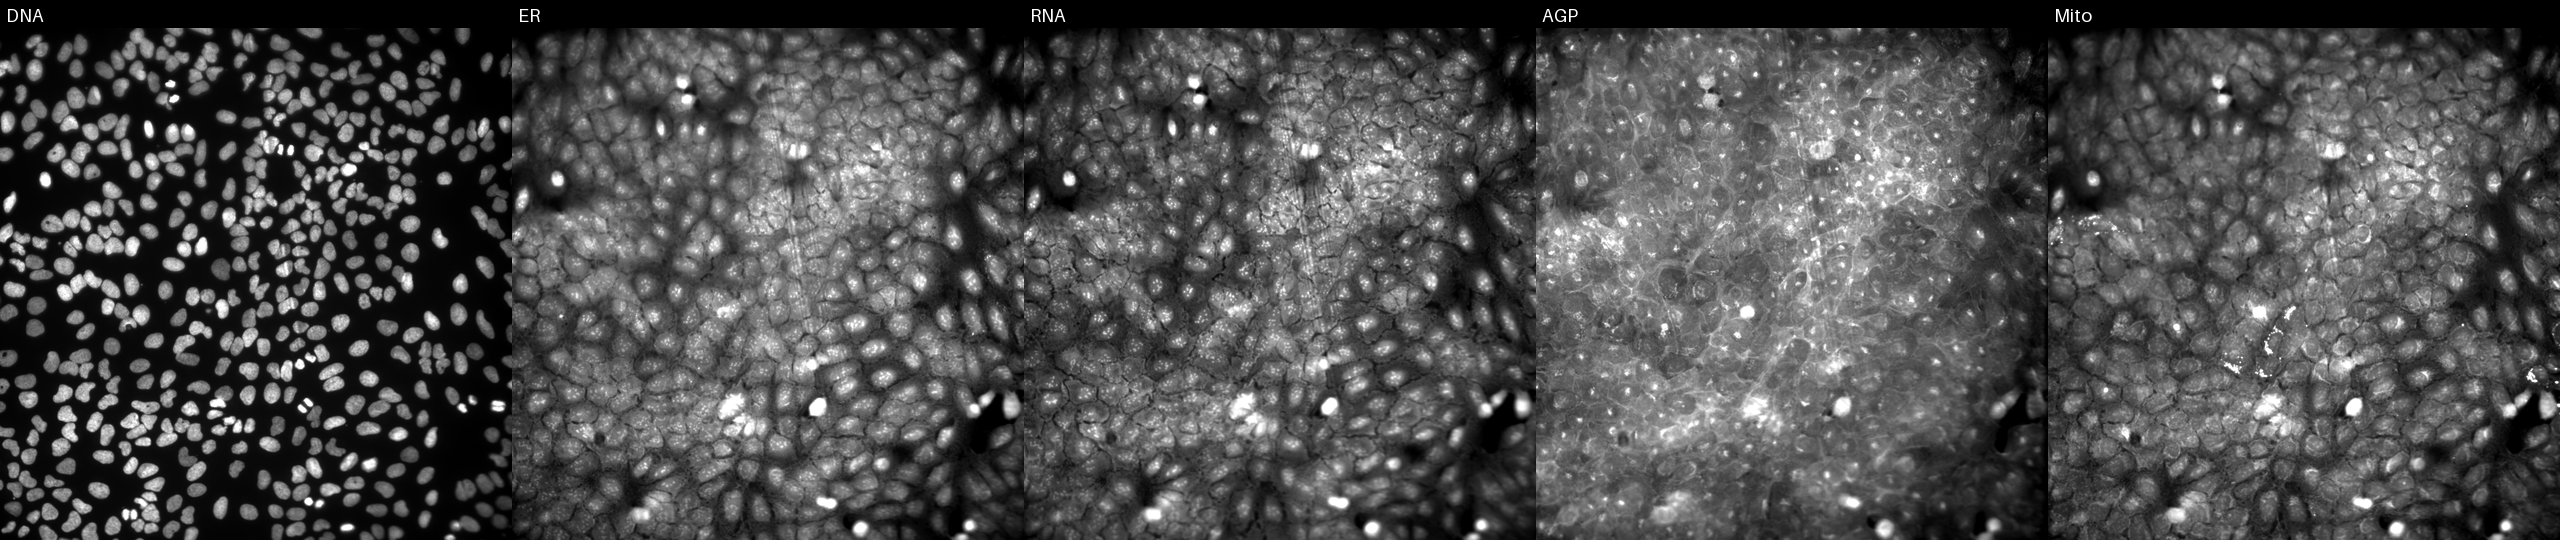
From left to right: DNA (nuclei); ER (endoplasmic reticulum); RNA (nucleoli and cytoplasmic RNA); AGP (actin cytoskeleton, Golgi, and plasma membrane); Mito (mitochondria). U2OS osteosarcoma cells treated with a small-molecule compound (InChIKey CRWMBLJZLRVWQS-UHFFFAOYSA-N) (JUMP id JCP2022_013063). Cell Painting assay, JUMP-CP dataset.